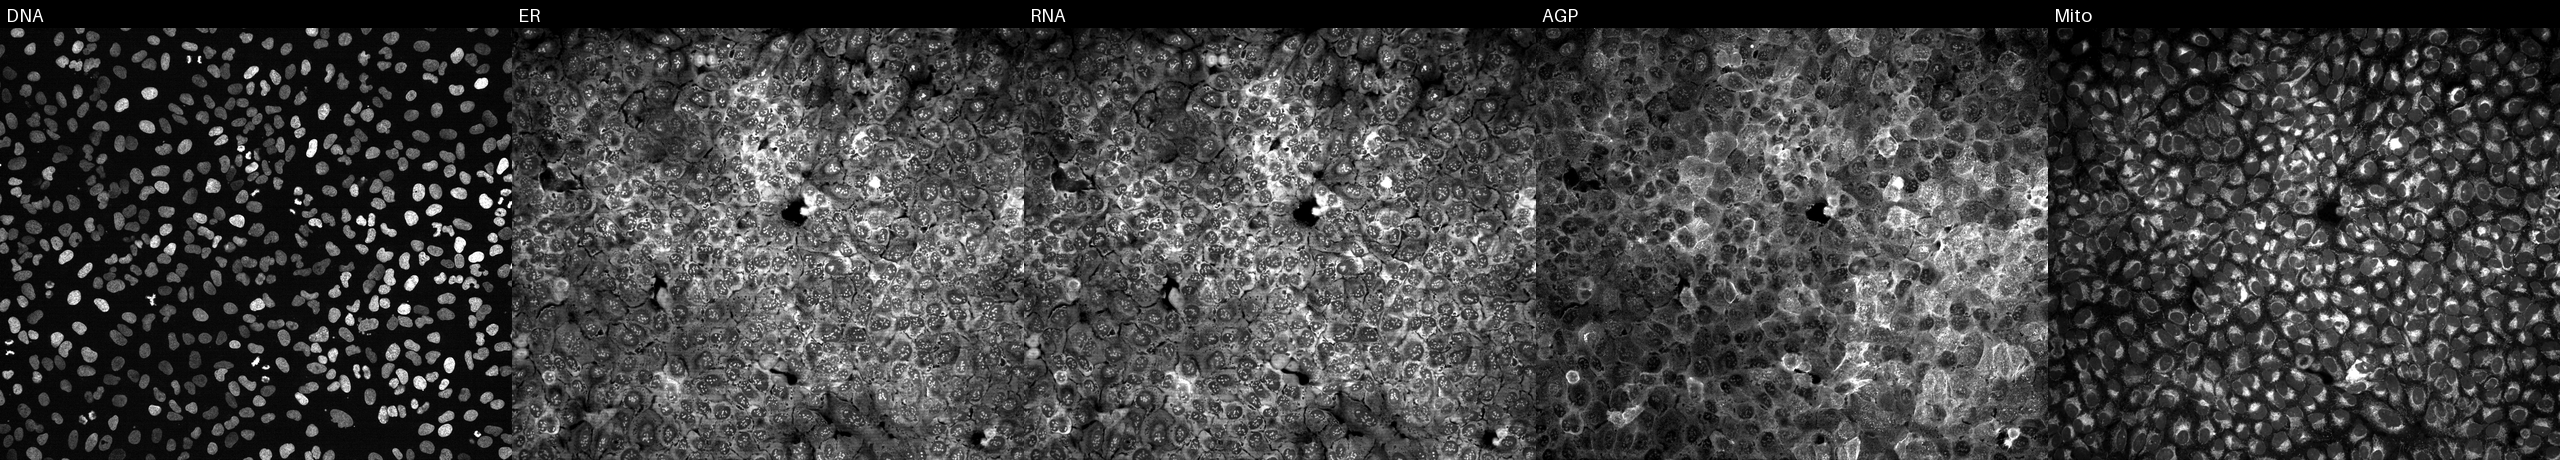
The five panels, left to right, show DNA (nuclei); ER (endoplasmic reticulum); RNA (nucleoli and cytoplasmic RNA); AGP (actin cytoskeleton, Golgi, and plasma membrane); Mito (mitochondria). U2OS osteosarcoma cells CRISPR-edited to disrupt CCNO. Cell Painting assay, JUMP-CP dataset. Source 13, plate CP-CC9-R3-02, well B03.